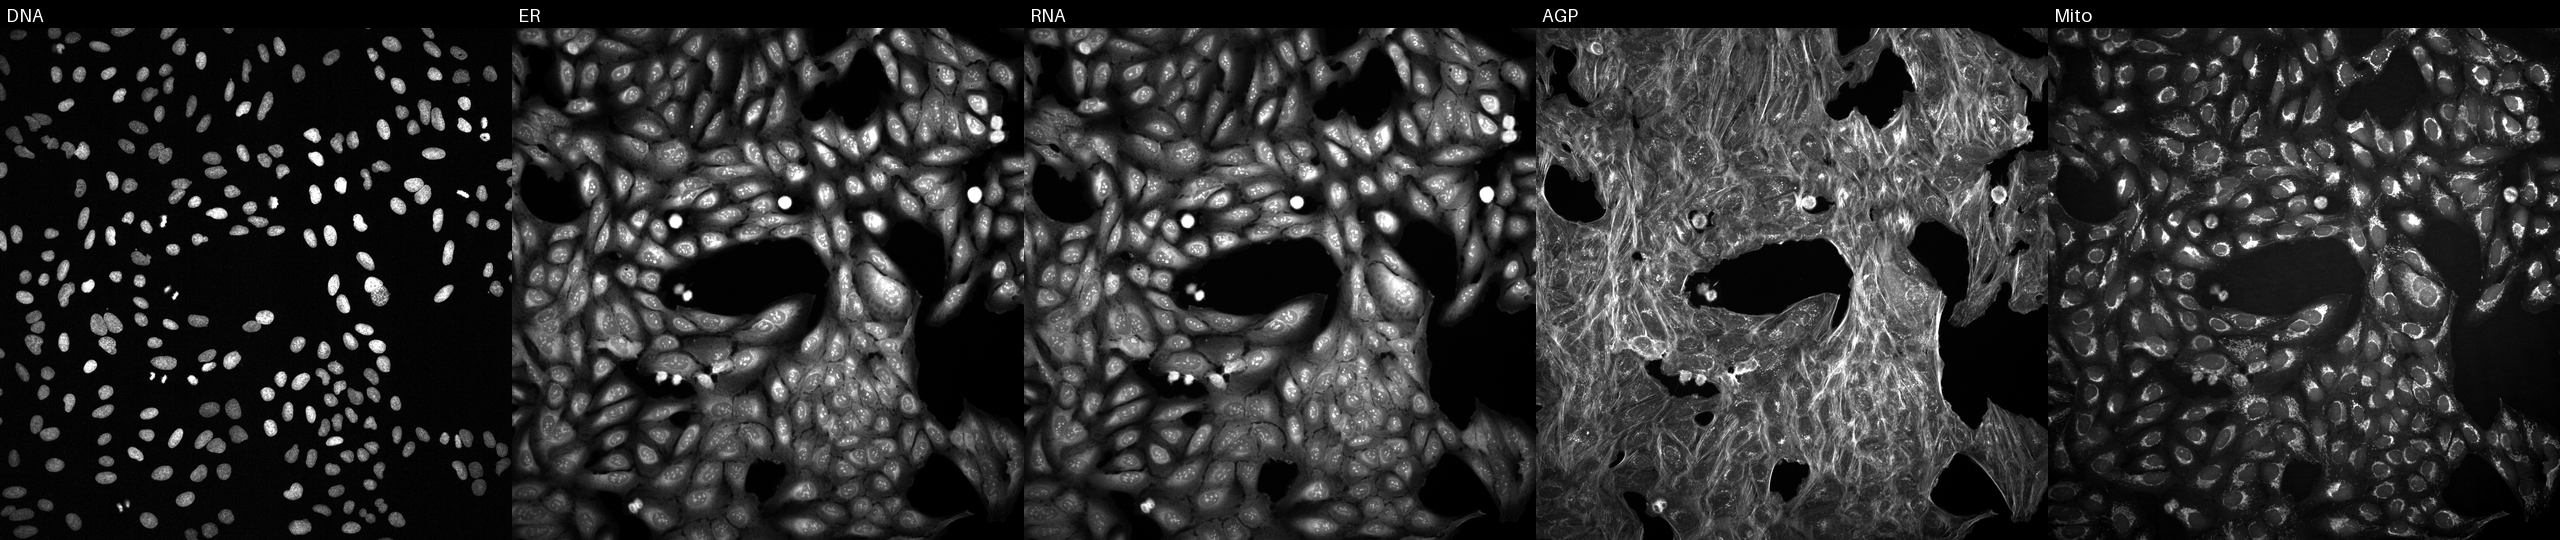
U2OS cells, Cell Painting assay, perturbed with a small-molecule compound (InChIKey DZJBKLAFFNZCGB-UHFFFAOYSA-N). Channels (left→right): DNA, ER, RNA, AGP, and Mito. Each panel is percentile-stretched 16-bit fluorescence. Source 2, plate 1053601763, well I08.